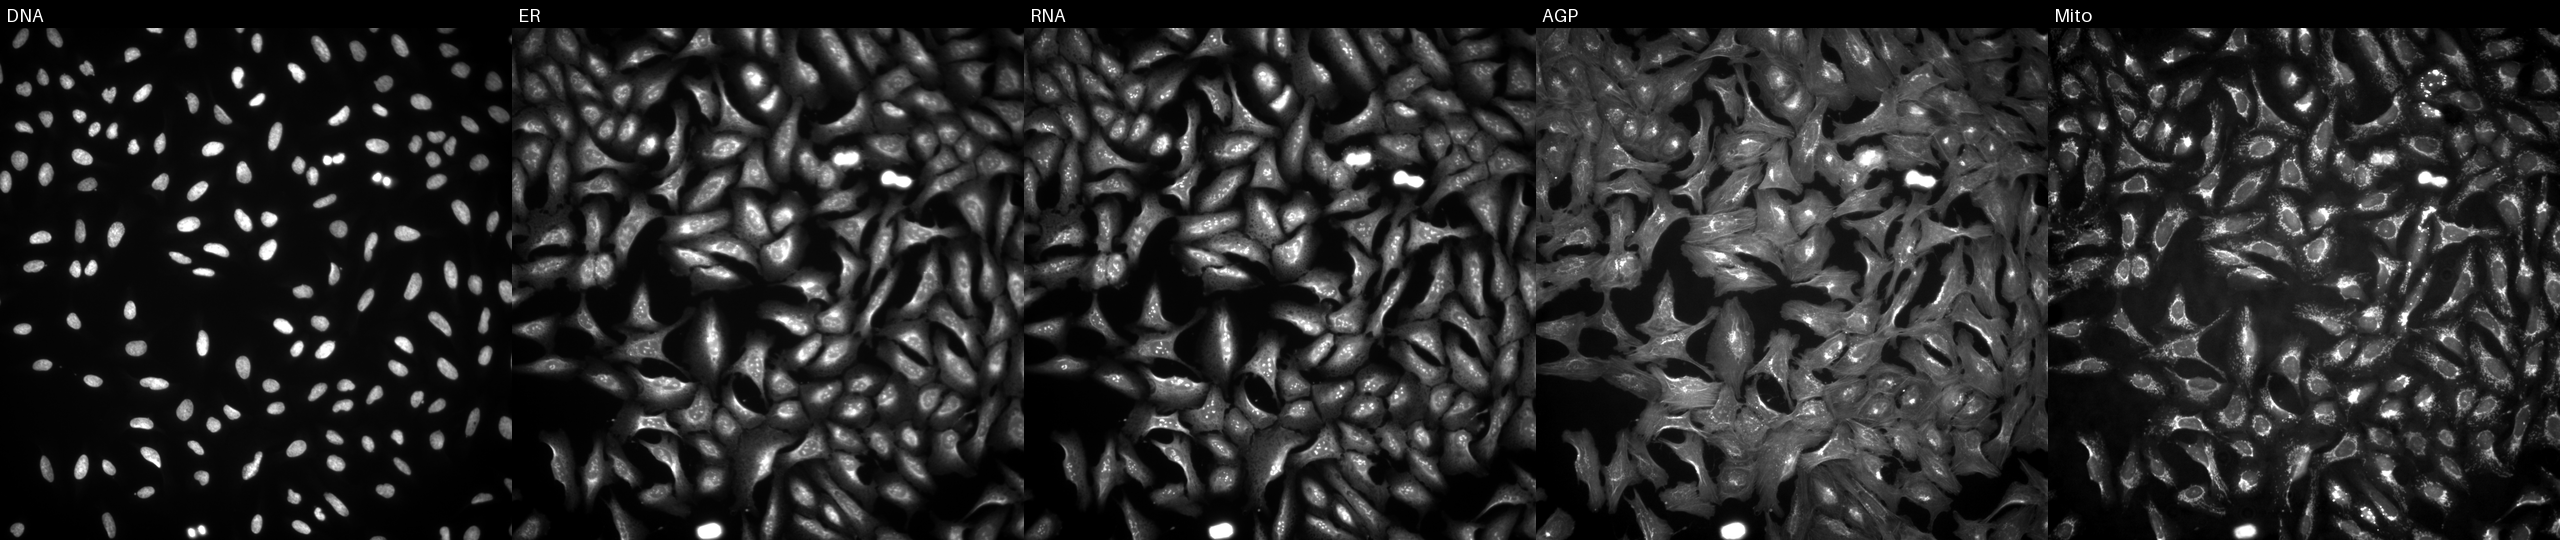
U2OS cells, Cell Painting assay, transduced with an ORF construct for DPH3. The five panels, left to right, show DNA (nuclei); ER (endoplasmic reticulum); RNA (nucleoli and cytoplasmic RNA); AGP (actin cytoskeleton, Golgi, and plasma membrane); Mito (mitochondria). Each panel is percentile-stretched 16-bit fluorescence.